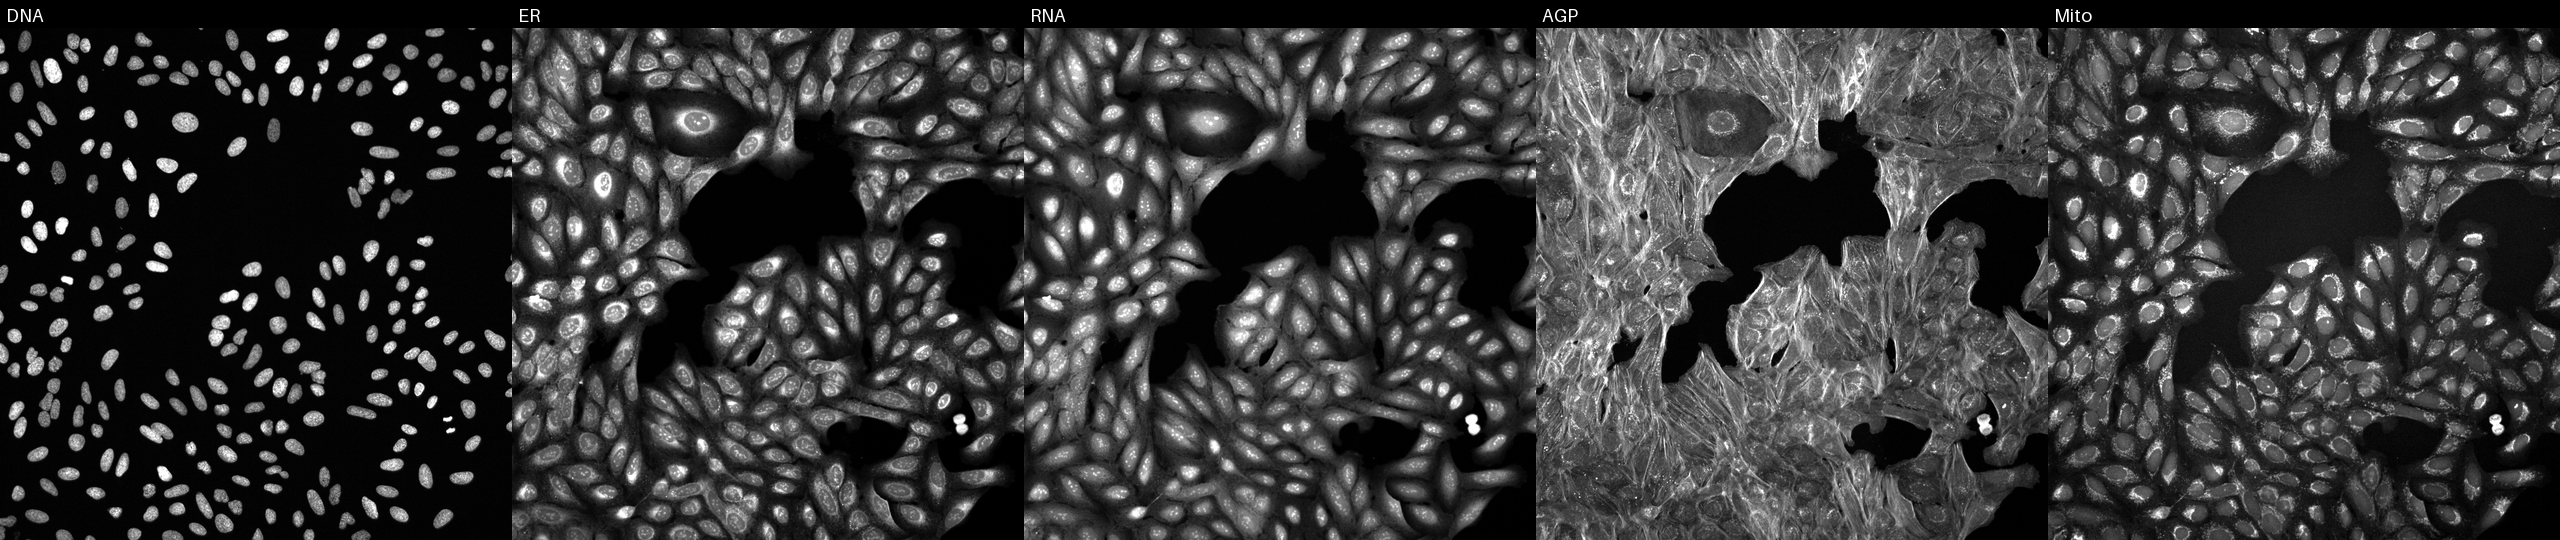
Channels (left→right): DNA, ER, RNA, AGP, and Mito. U2OS osteosarcoma cells exposed to a small-molecule compound [SMILES: Cc1nc(=Nc2ccc(NS(=O)(=O)c3cc(C(C)C)ccc3C)cc2)cc(N(C)C)[nH]1]. Cell Painting assay, JUMP-CP dataset.